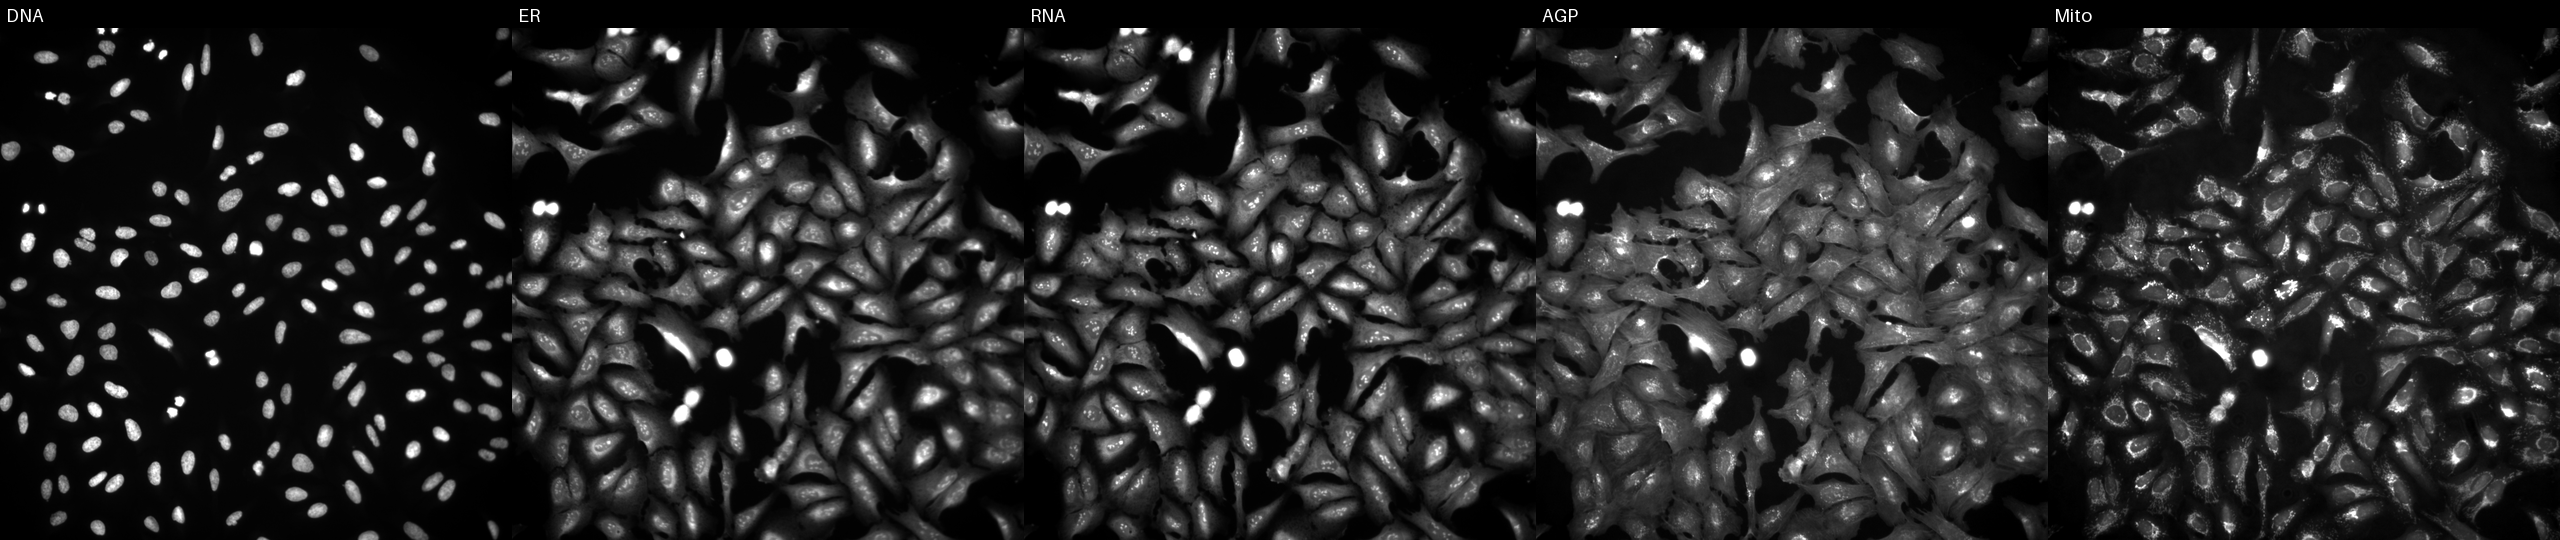
Five-channel Cell Painting image of U2OS cells with MRTO4 overexpressed (ORF). The five panels, left to right, show Hoechst 33342, concanavalin A, SYTO 14, phalloidin and WGA, MitoTracker.